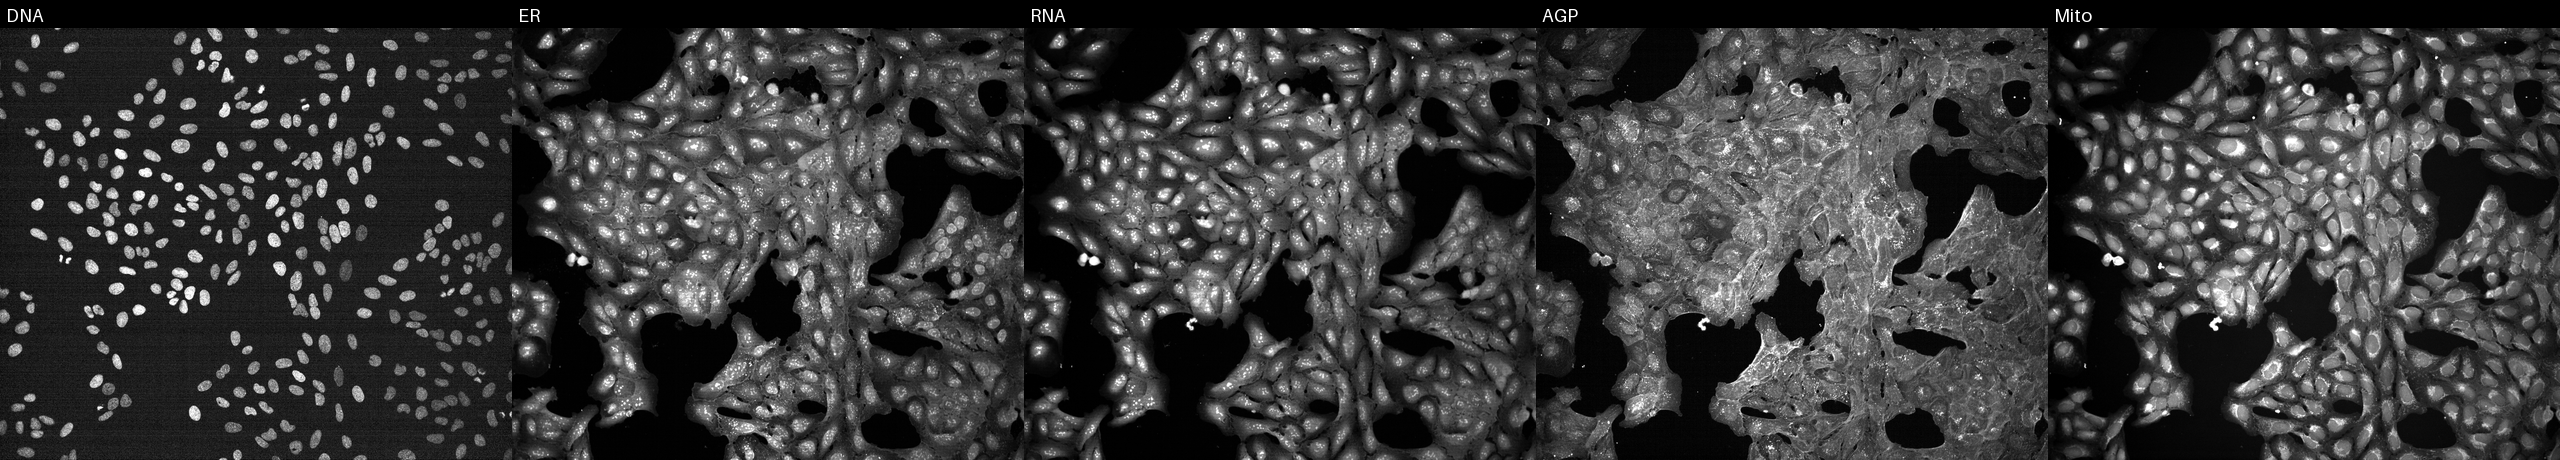
U2OS cells, Cell Painting assay, exposed to a small-molecule compound (InChIKey ODUOJXZPIYUATO-UHFFFAOYSA-N). The five panels, left to right, show DNA (nuclei); ER (endoplasmic reticulum); RNA (nucleoli and cytoplasmic RNA); AGP (actin cytoskeleton, Golgi, and plasma membrane); Mito (mitochondria). Each panel is percentile-stretched 16-bit fluorescence.